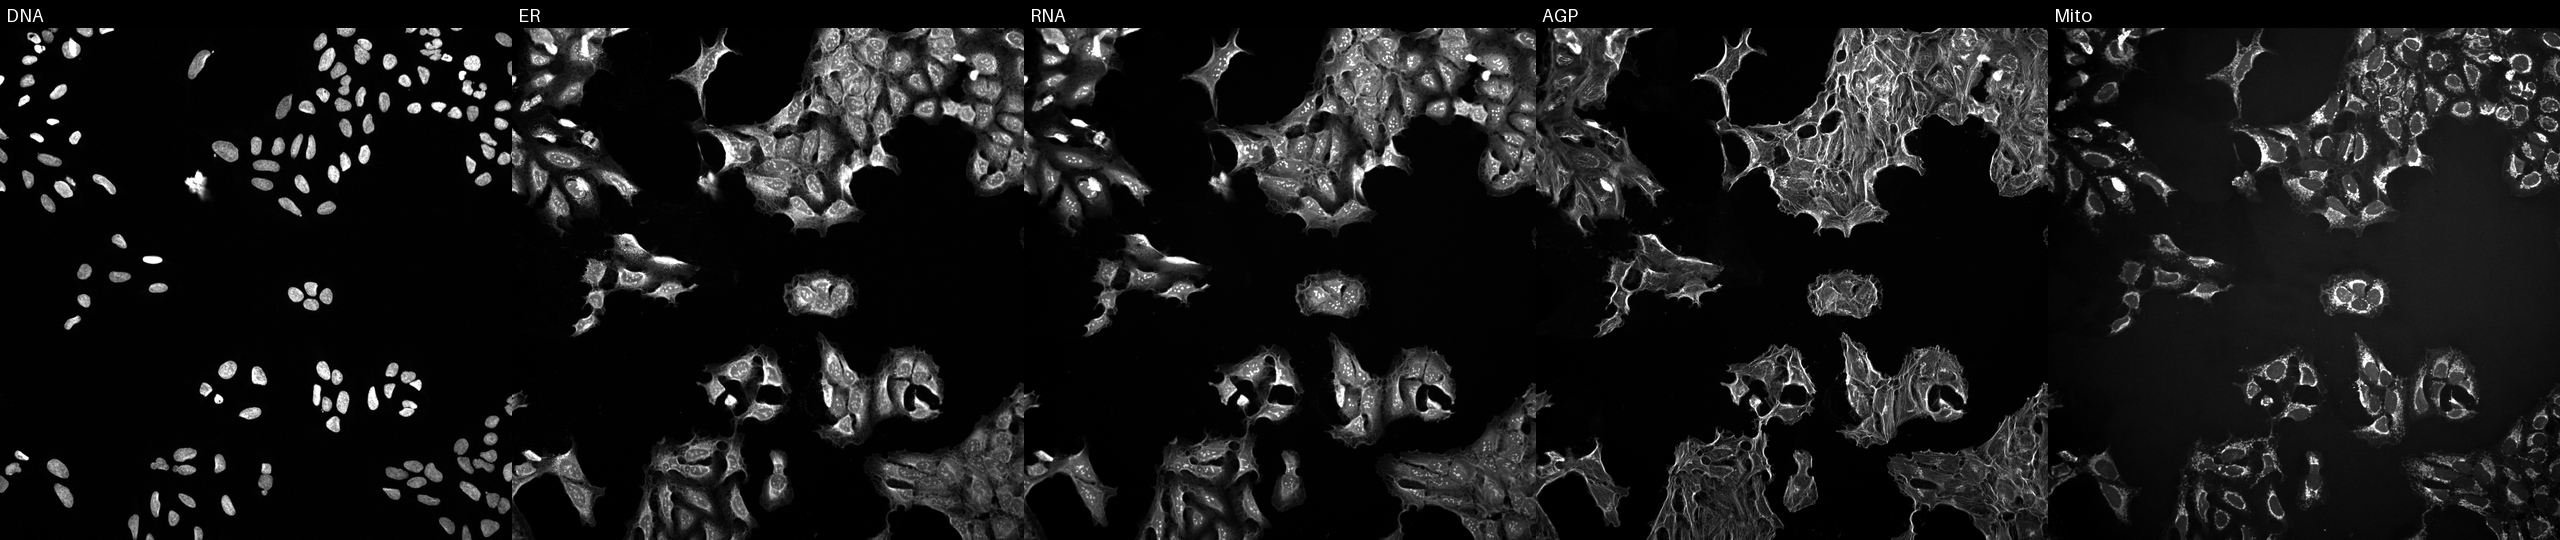
High-content fluorescence microscopy (Cell Painting). Cell line: U2OS. Perturbation: treated with a small-molecule compound (InChIKey DHMTURDWPRKSOA-UHFFFAOYSA-N) (JUMP id JCP2022_015955). From left to right: DNA, ER, RNA, AGP, and Mito. Source 10, plate Dest210726-160150, well N08.